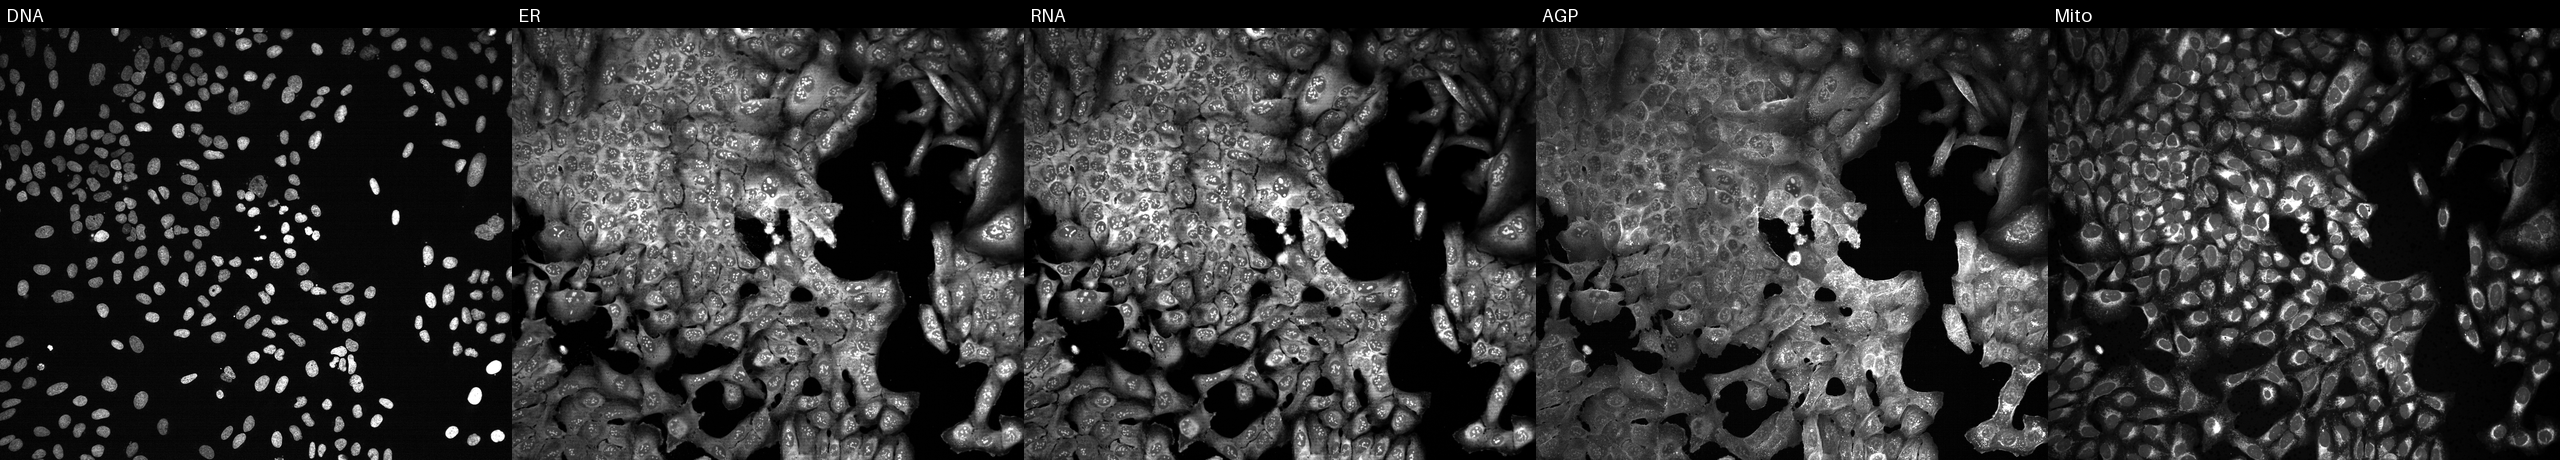
High-content fluorescence microscopy (Cell Painting). Cell line: U2OS. Perturbation: with ADAMTS3 knocked out by CRISPR. Panels show, left to right, Hoechst 33342, concanavalin A, SYTO 14, phalloidin and WGA, MitoTracker.